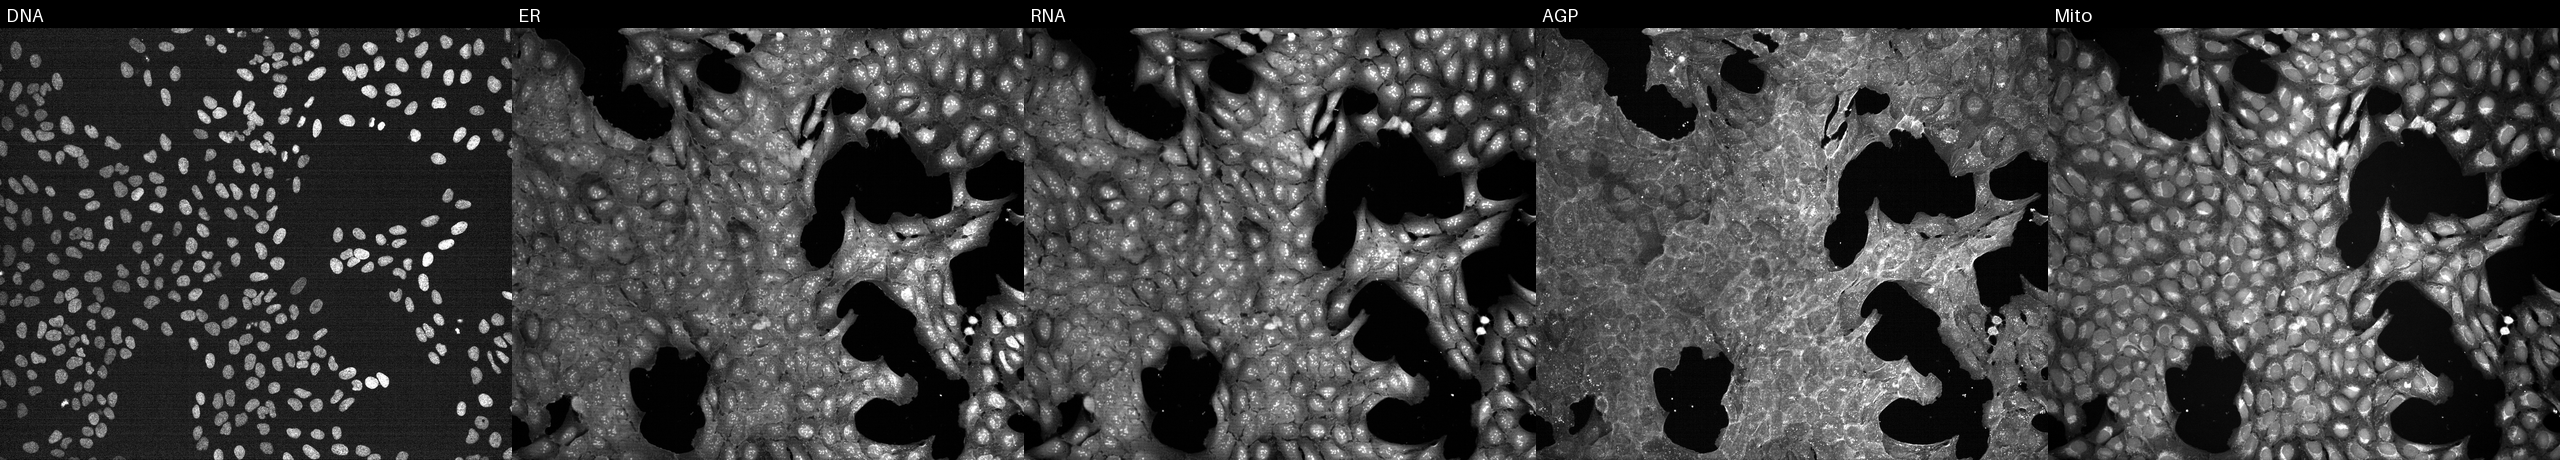
JUMP Cell Painting — TARGET2 plate. U2OS cells treated with DMSO vehicle only (negative control). Channels (left→right): Hoechst 33342, concanavalin A, SYTO 14, phalloidin and WGA, MitoTracker. Source 7, plate CP1-SC1-25, well H06.